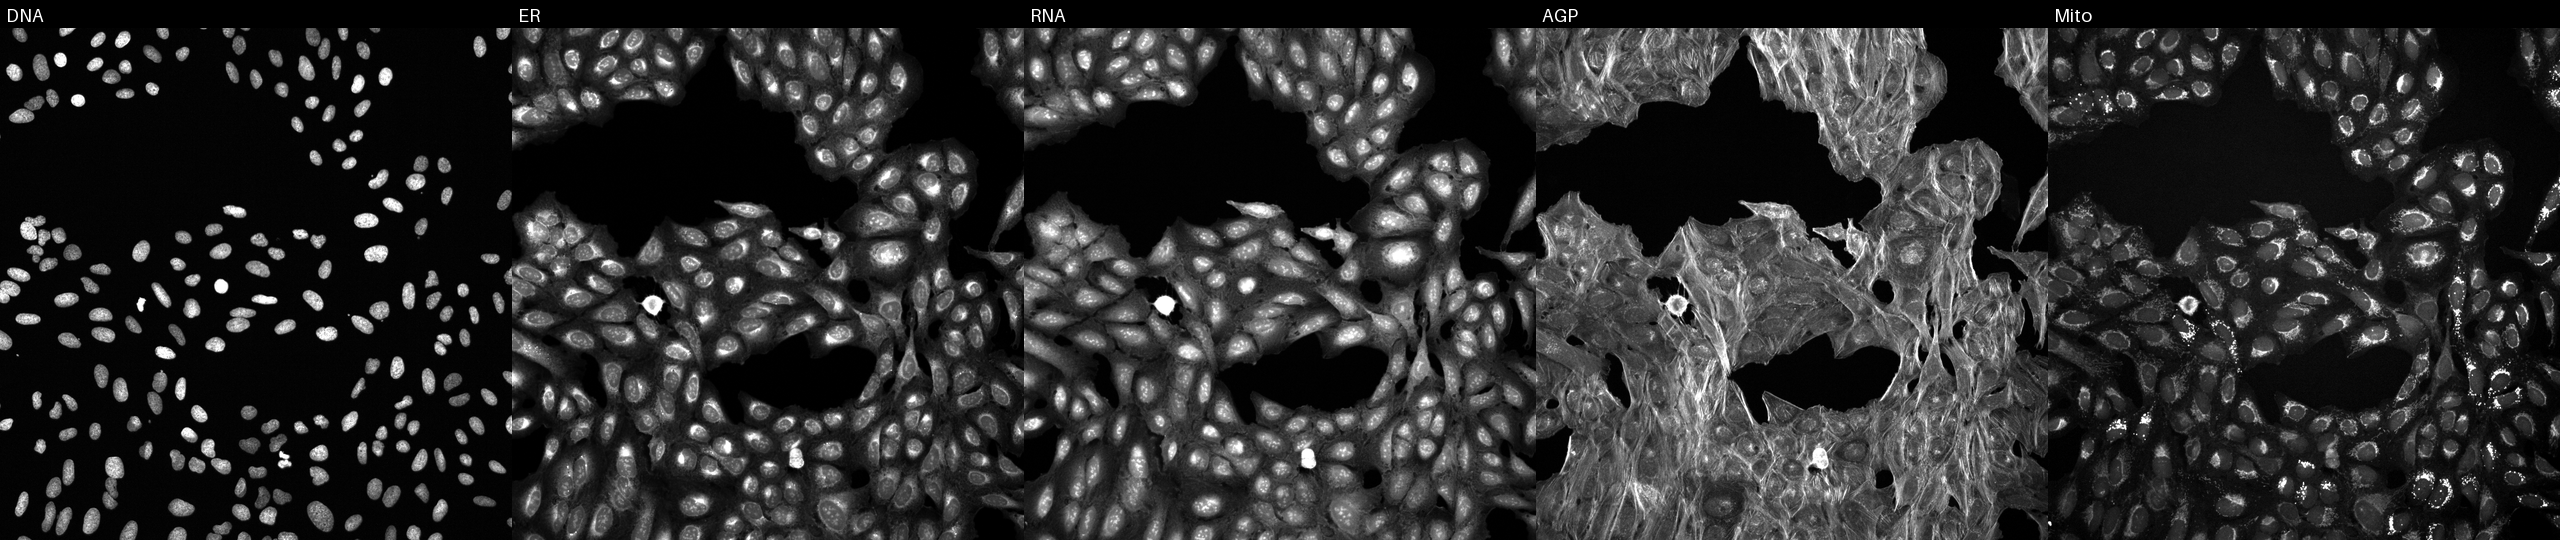
This image strip shows the five Cell Painting channels for a single field of U2OS cells treated with a small-molecule compound. Panels show, left to right, DNA, ER, RNA, AGP, and Mito.